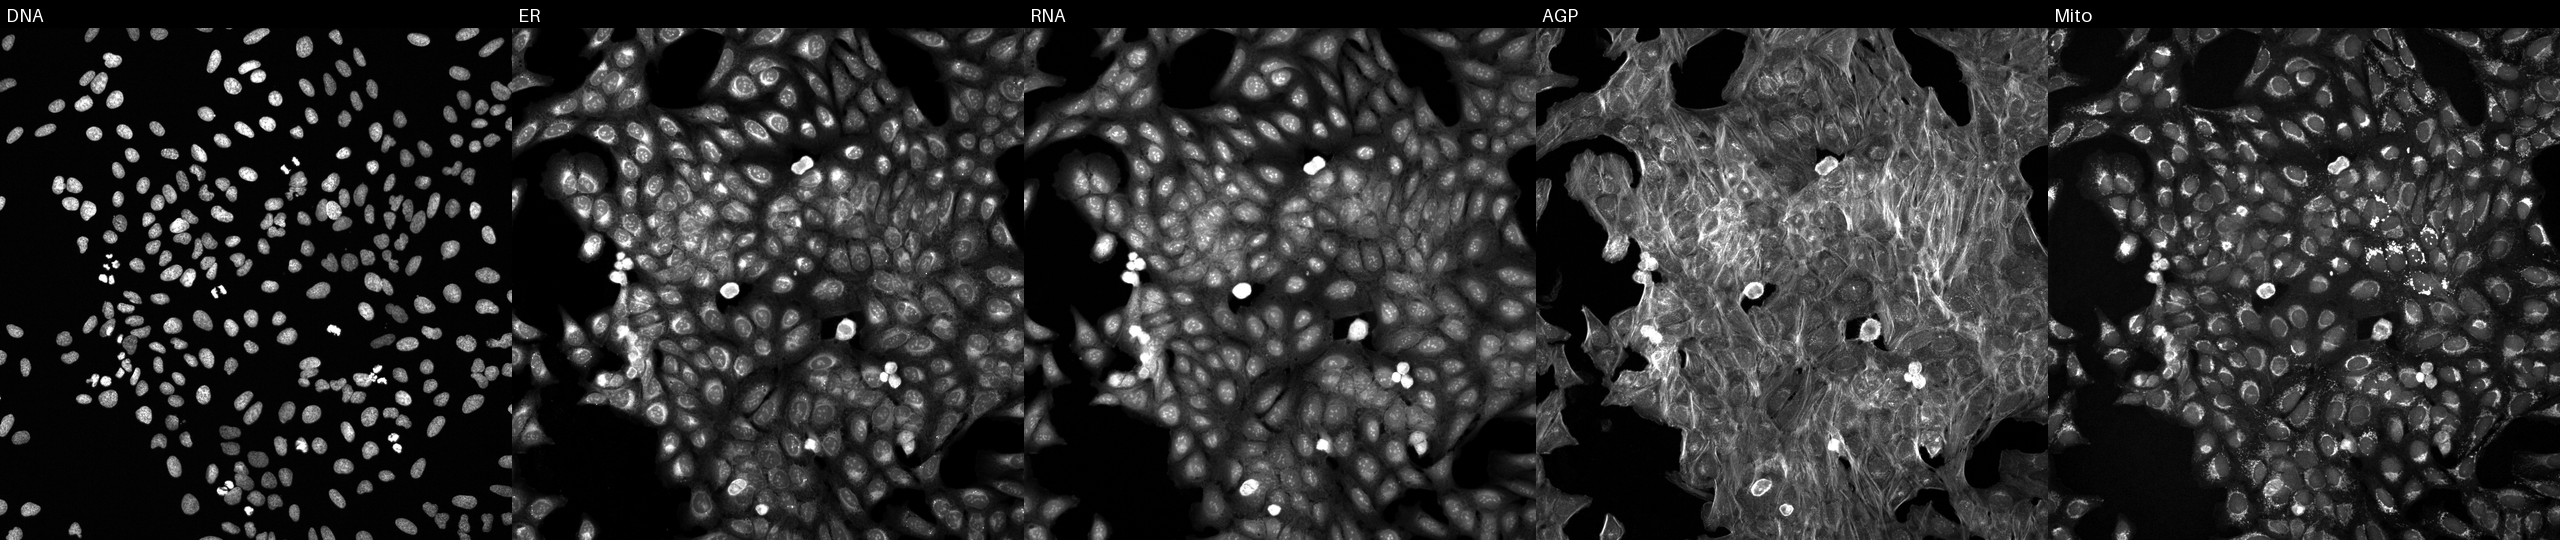
High-content fluorescence microscopy (Cell Painting). Cell line: U2OS. Perturbation: treated with a small-molecule compound (InChIKey PIMZUZSSNYHVCU-UHFFFAOYSA-N). Panels show, left to right, Hoechst 33342, concanavalin A, SYTO 14, phalloidin and WGA, MitoTracker. Source 6, plate 110000293093, well C05.